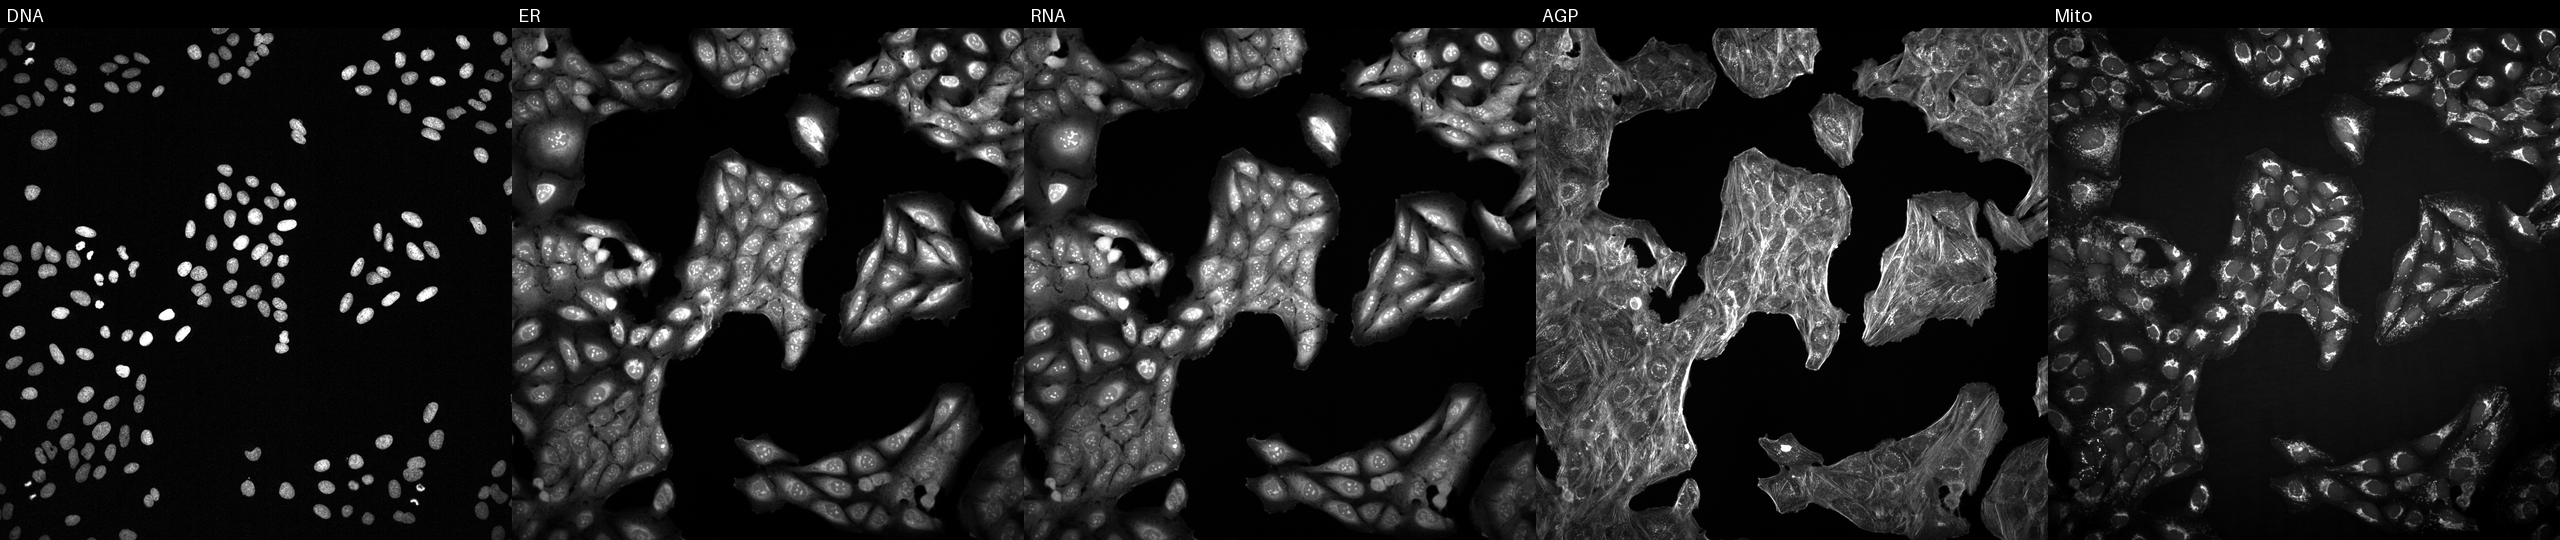
This image strip shows the five Cell Painting channels for a single field of U2OS cells exposed to a small-molecule compound. From left to right: DNA, ER, RNA, AGP, and Mito.